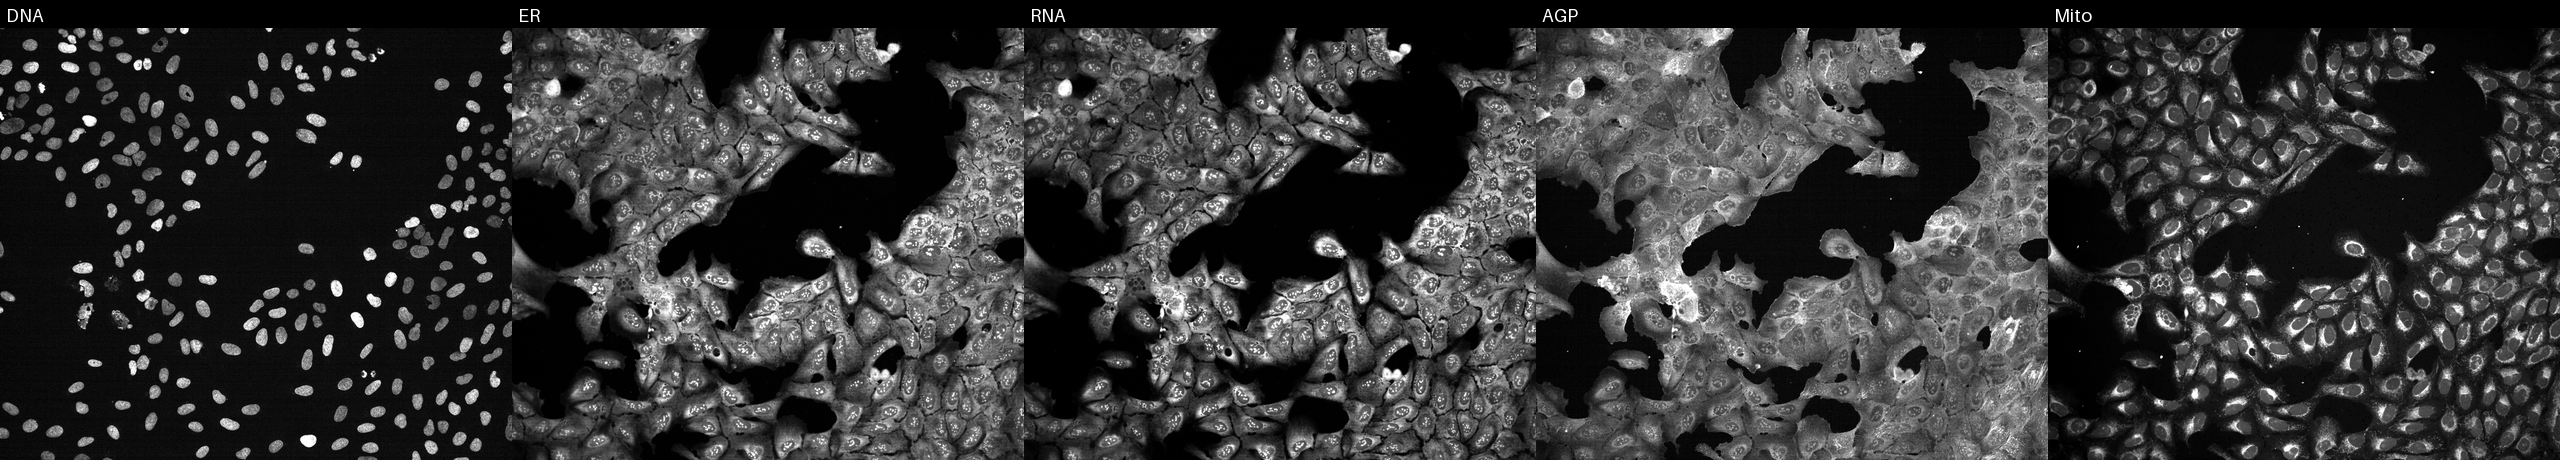
JUMP Cell Painting — CRISPR plate. U2OS cells CRISPR-edited to disrupt NDOR1 (JUMP id JCP2022_804462). The five panels, left to right, show DNA (nuclei); ER (endoplasmic reticulum); RNA (nucleoli and cytoplasmic RNA); AGP (actin cytoskeleton, Golgi, and plasma membrane); Mito (mitochondria).